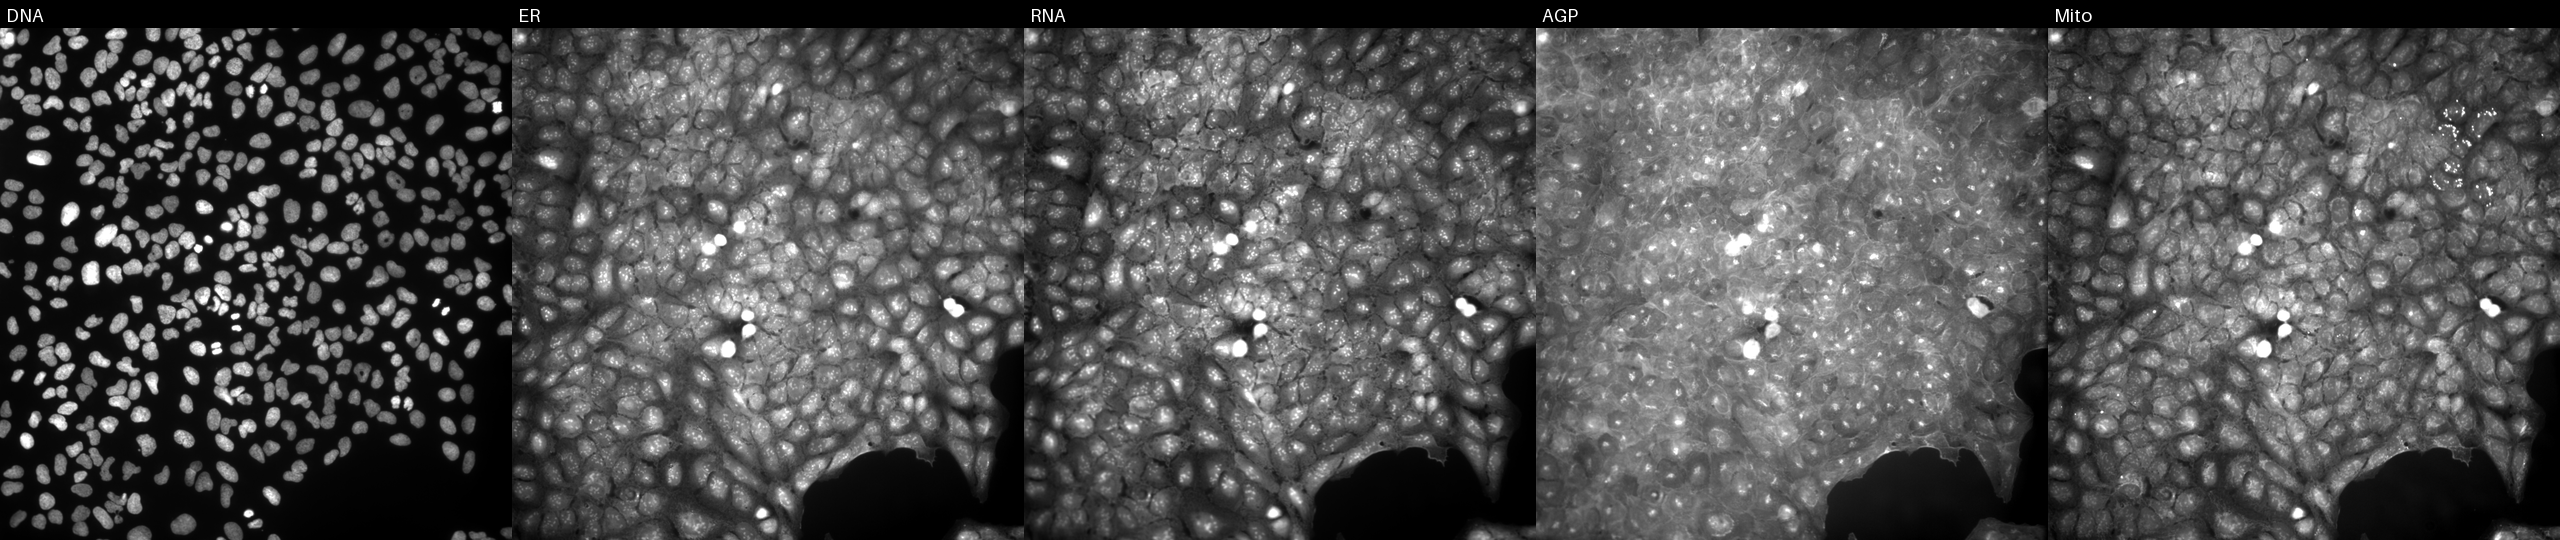
High-content fluorescence microscopy (Cell Painting). Cell line: U2OS. Perturbation: treated with a small-molecule compound (InChIKey ZWTOGAIWUUHWHV-UHFFFAOYSA-N) [SMILES: COc1ccc(-n2c(O)cc(N3CCN(c4nc5ccccc5s4)CC3)c2O)cc1]. From left to right: DNA (nuclei); ER (endoplasmic reticulum); RNA (nucleoli and cytoplasmic RNA); AGP (actin cytoskeleton, Golgi, and plasma membrane); Mito (mitochondria). Source 9, plate GR00003381, well T21.